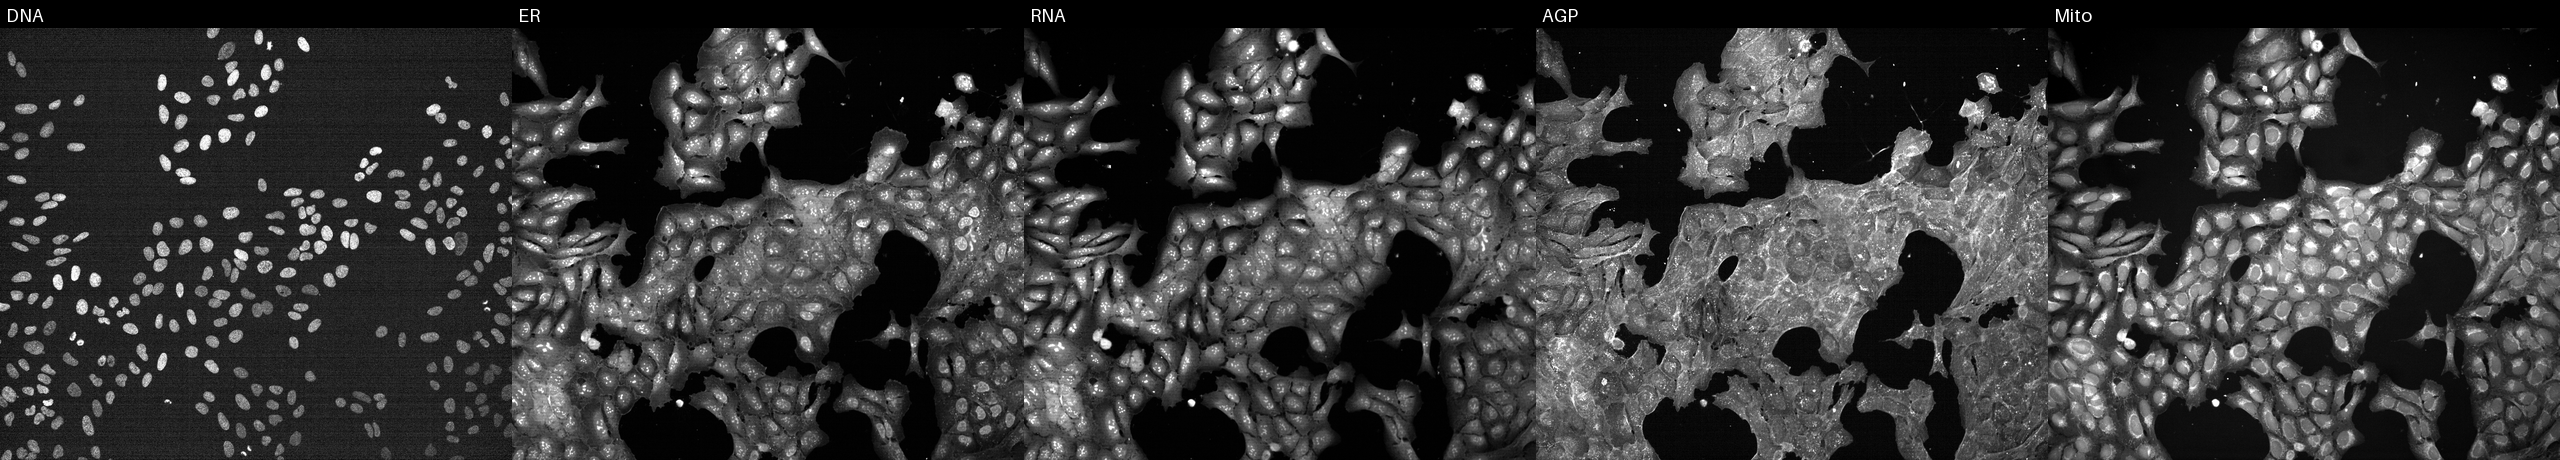
From left to right: DNA (nuclei); ER (endoplasmic reticulum); RNA (nucleoli and cytoplasmic RNA); AGP (actin cytoskeleton, Golgi, and plasma membrane); Mito (mitochondria). U2OS osteosarcoma cells treated with a small-molecule compound (InChIKey KJWGEXJCWCYEMI-UHFFFAOYSA-N) (JUMP id JCP2022_045105). Cell Painting assay, JUMP-CP dataset.